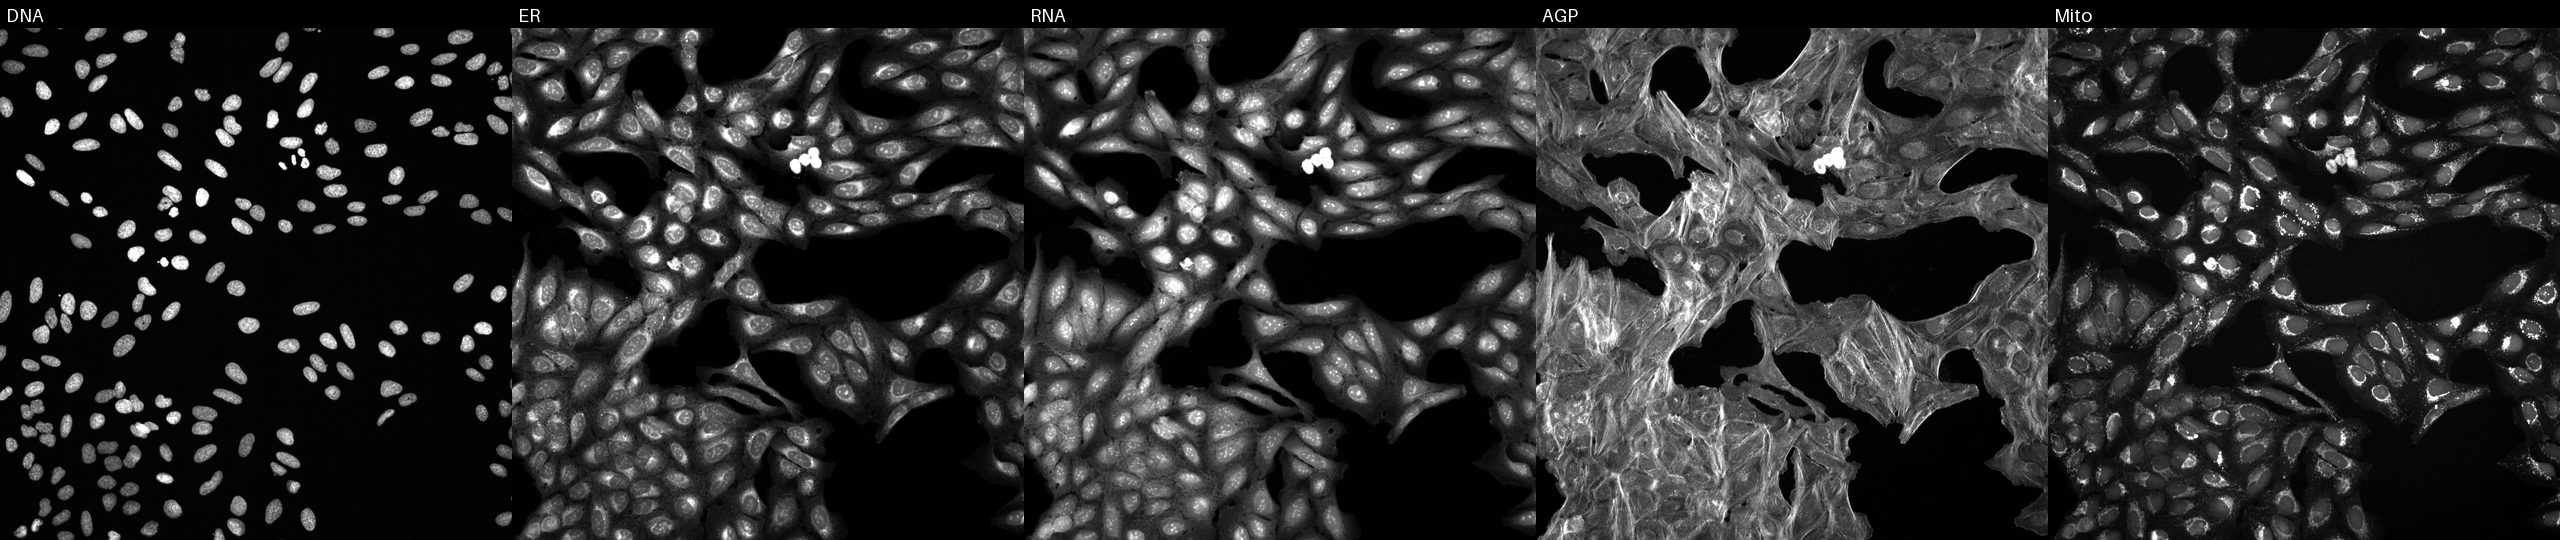
JUMP Cell Painting — TARGET2 plate. U2OS cells treated with DMSO vehicle only (negative control). The five panels, left to right, show Hoechst 33342, concanavalin A, SYTO 14, phalloidin and WGA, MitoTracker.